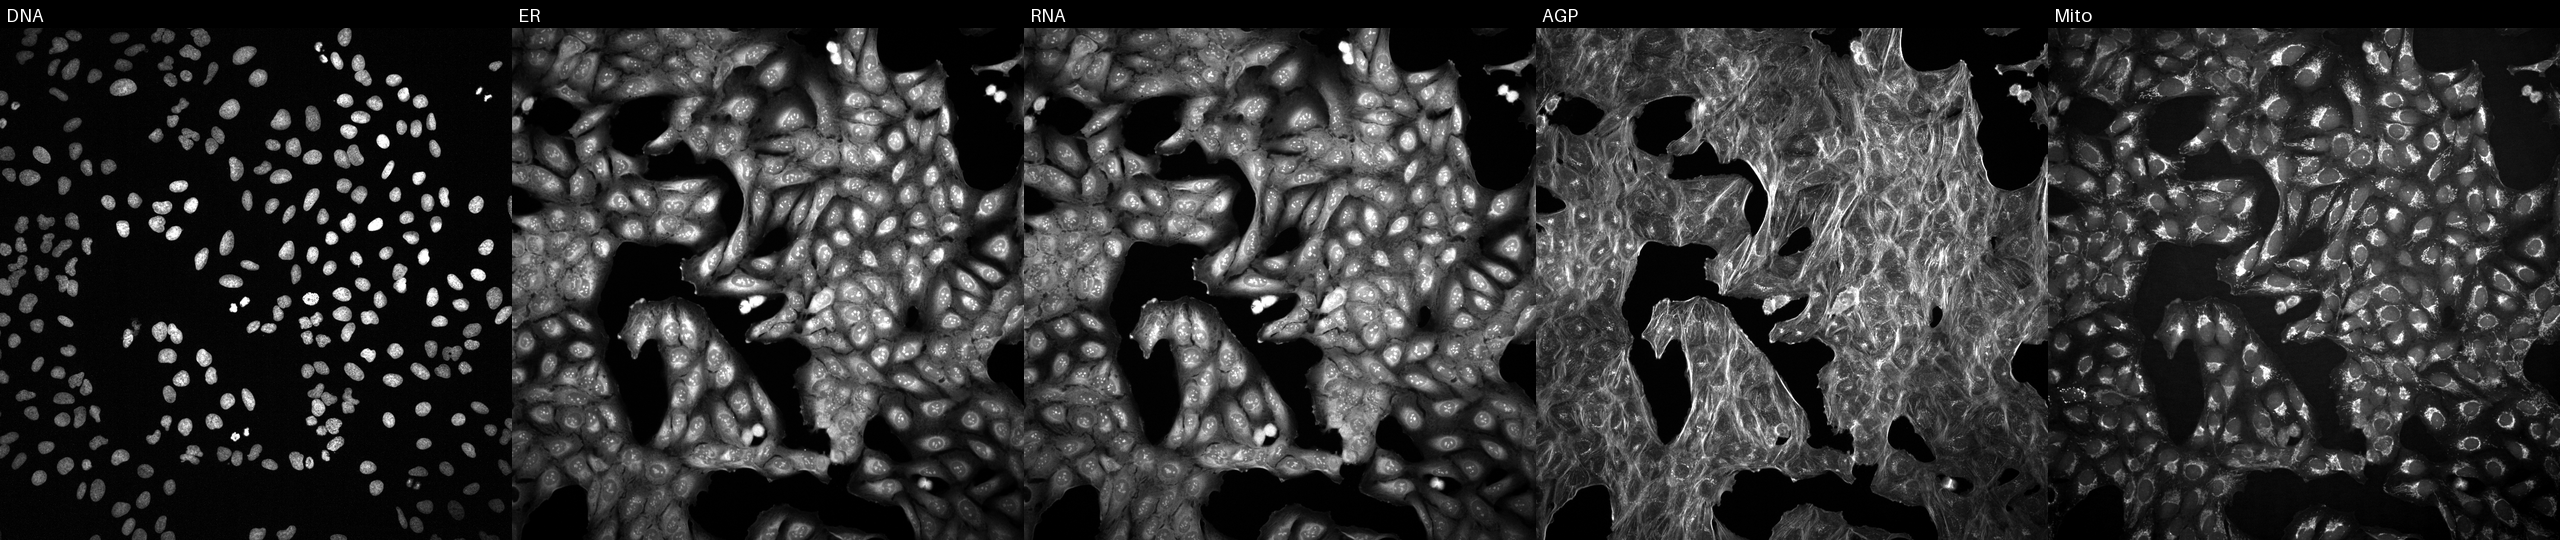
The five panels, left to right, show DNA (nuclei); ER (endoplasmic reticulum); RNA (nucleoli and cytoplasmic RNA); AGP (actin cytoskeleton, Golgi, and plasma membrane); Mito (mitochondria). U2OS osteosarcoma cells with an unidentified perturbation (not annotated in JUMP metadata). Cell Painting assay, JUMP-CP dataset.